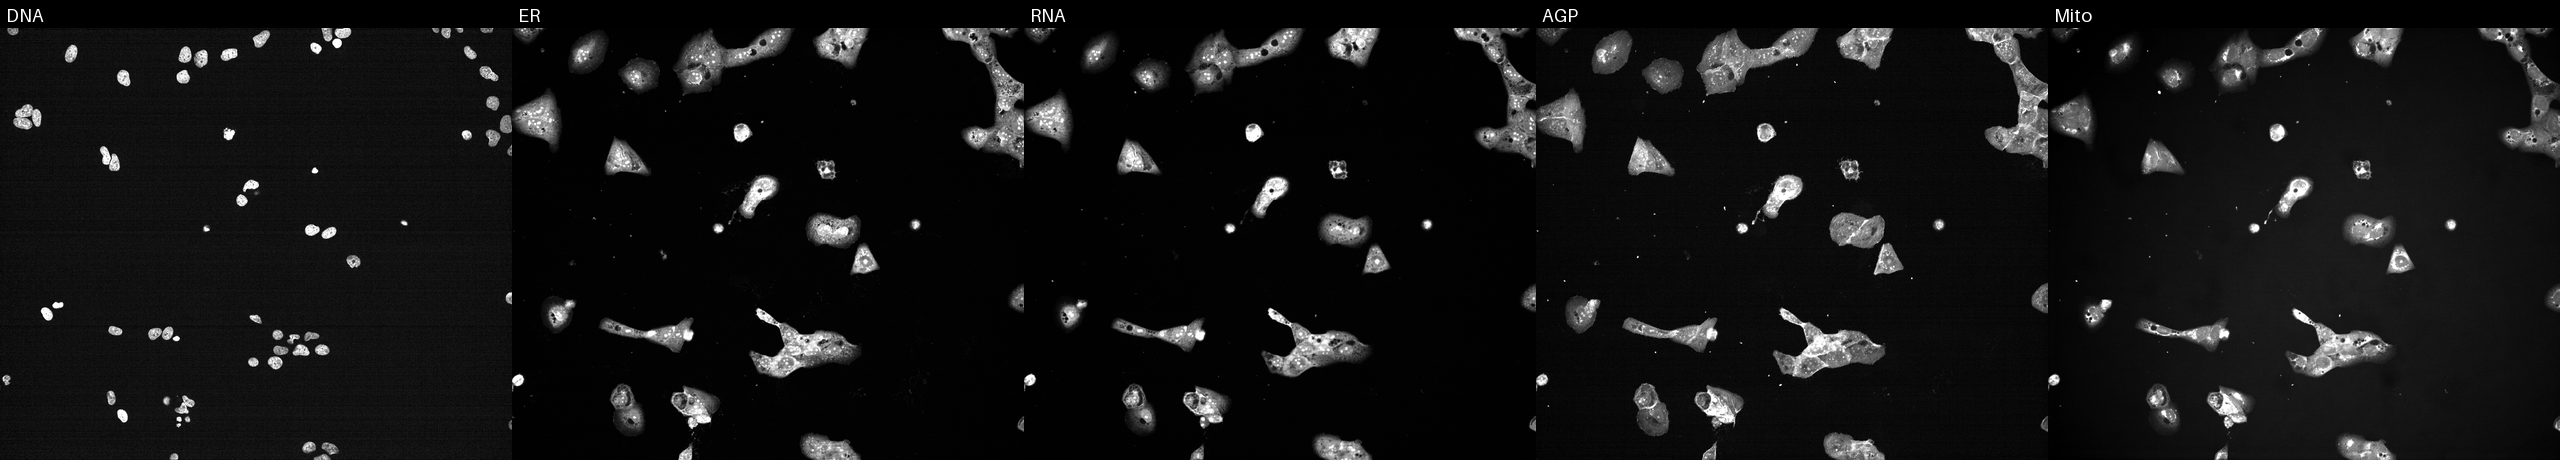
JUMP Cell Painting — TARGET2 plate. U2OS cells exposed to a small-molecule compound [SMILES: C(#Cc1nc2ncccc2nc1OCCN1CCCC1)c1ccccc1]. The five panels, left to right, show DNA, ER, RNA, AGP, and Mito. Source 7, plate CP3-SC1-25, well B22.